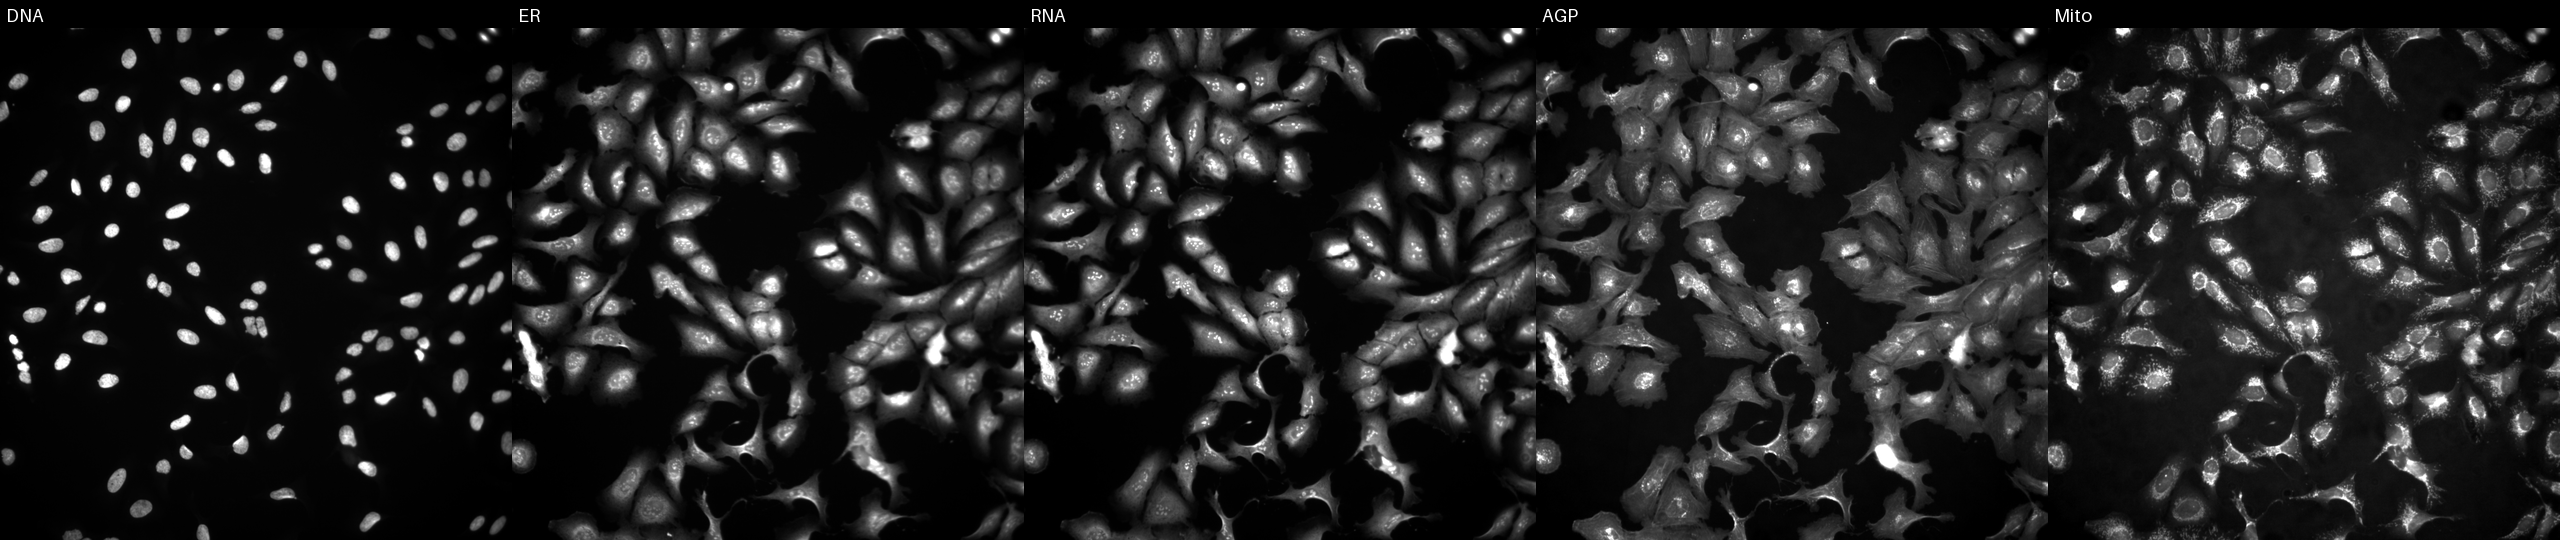
JUMP Cell Painting — ORF plate. U2OS cells with COA3 overexpressed (ORF) (JUMP id JCP2022_902859). The five panels, left to right, show DNA (nuclei); ER (endoplasmic reticulum); RNA (nucleoli and cytoplasmic RNA); AGP (actin cytoskeleton, Golgi, and plasma membrane); Mito (mitochondria).